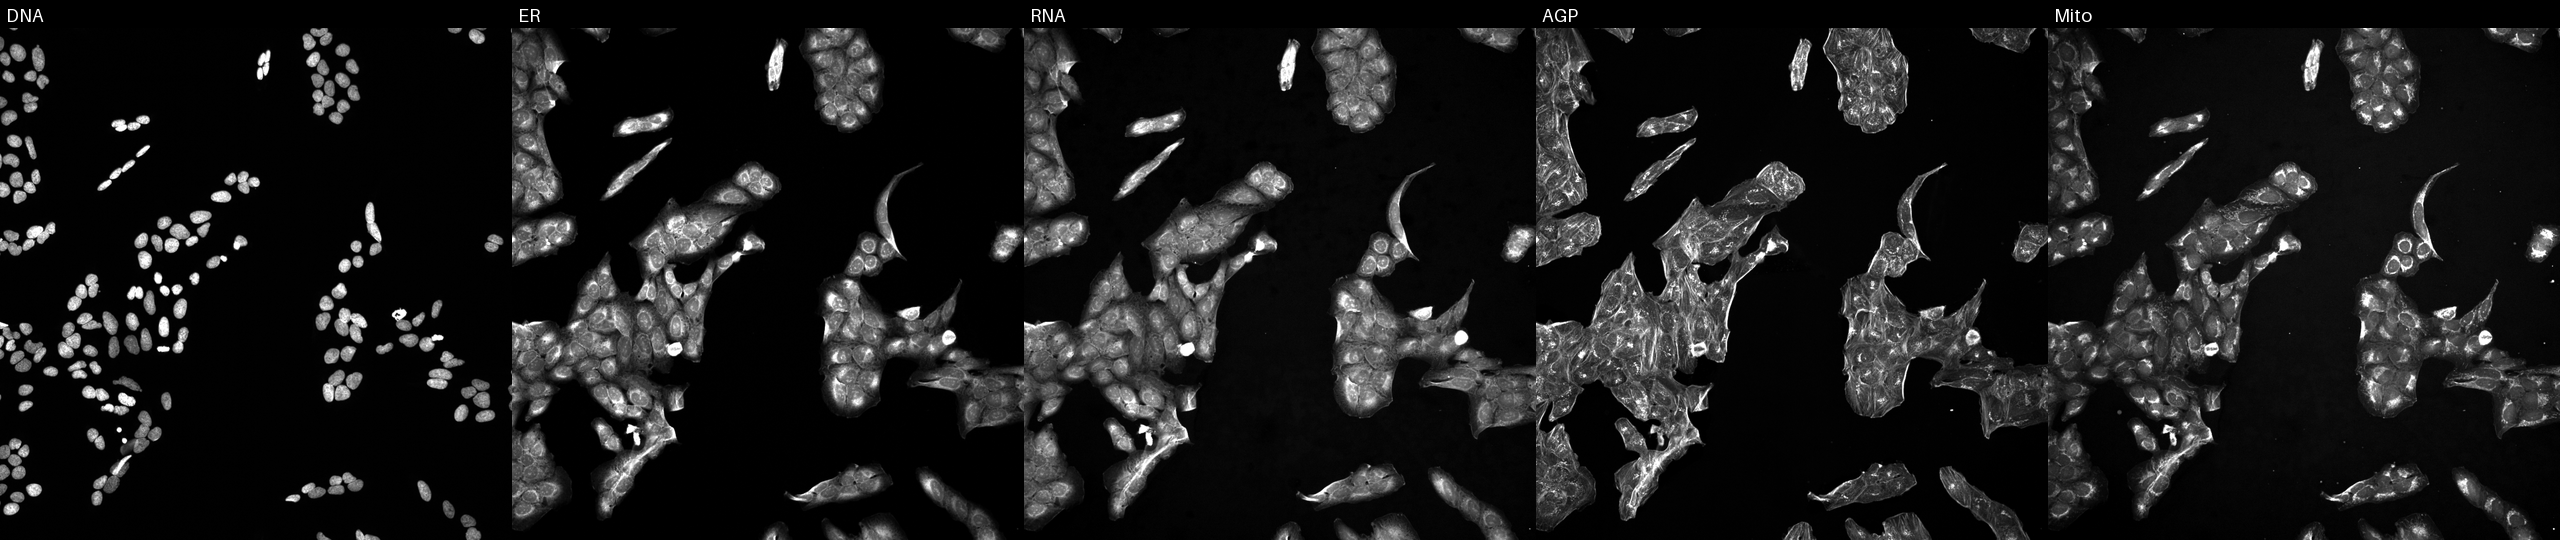
JUMP Cell Painting — TARGET2 plate. U2OS cells exposed to a small-molecule compound (InChIKey ZVPDNRVYHLRXLX-UHFFFAOYSA-N). Panels show, left to right, Hoechst 33342, concanavalin A, SYTO 14, phalloidin and WGA, MitoTracker. Source 5, plate ACPJUM032, well B04.